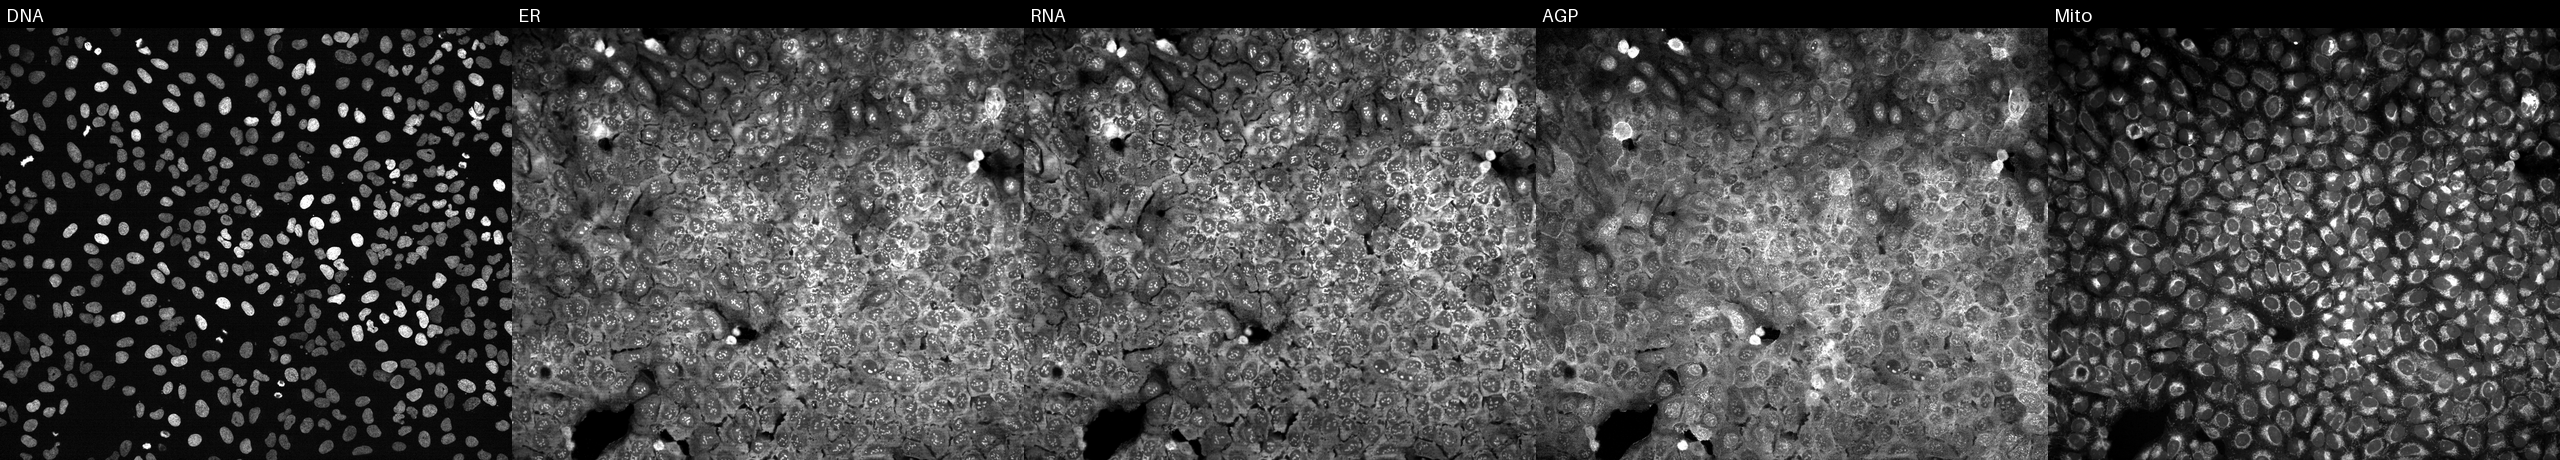
Five-channel Cell Painting image of U2OS cells following CRISPR knockout of MTHFS (JUMP id JCP2022_804312). Panels show, left to right, DNA, ER, RNA, AGP, and Mito.